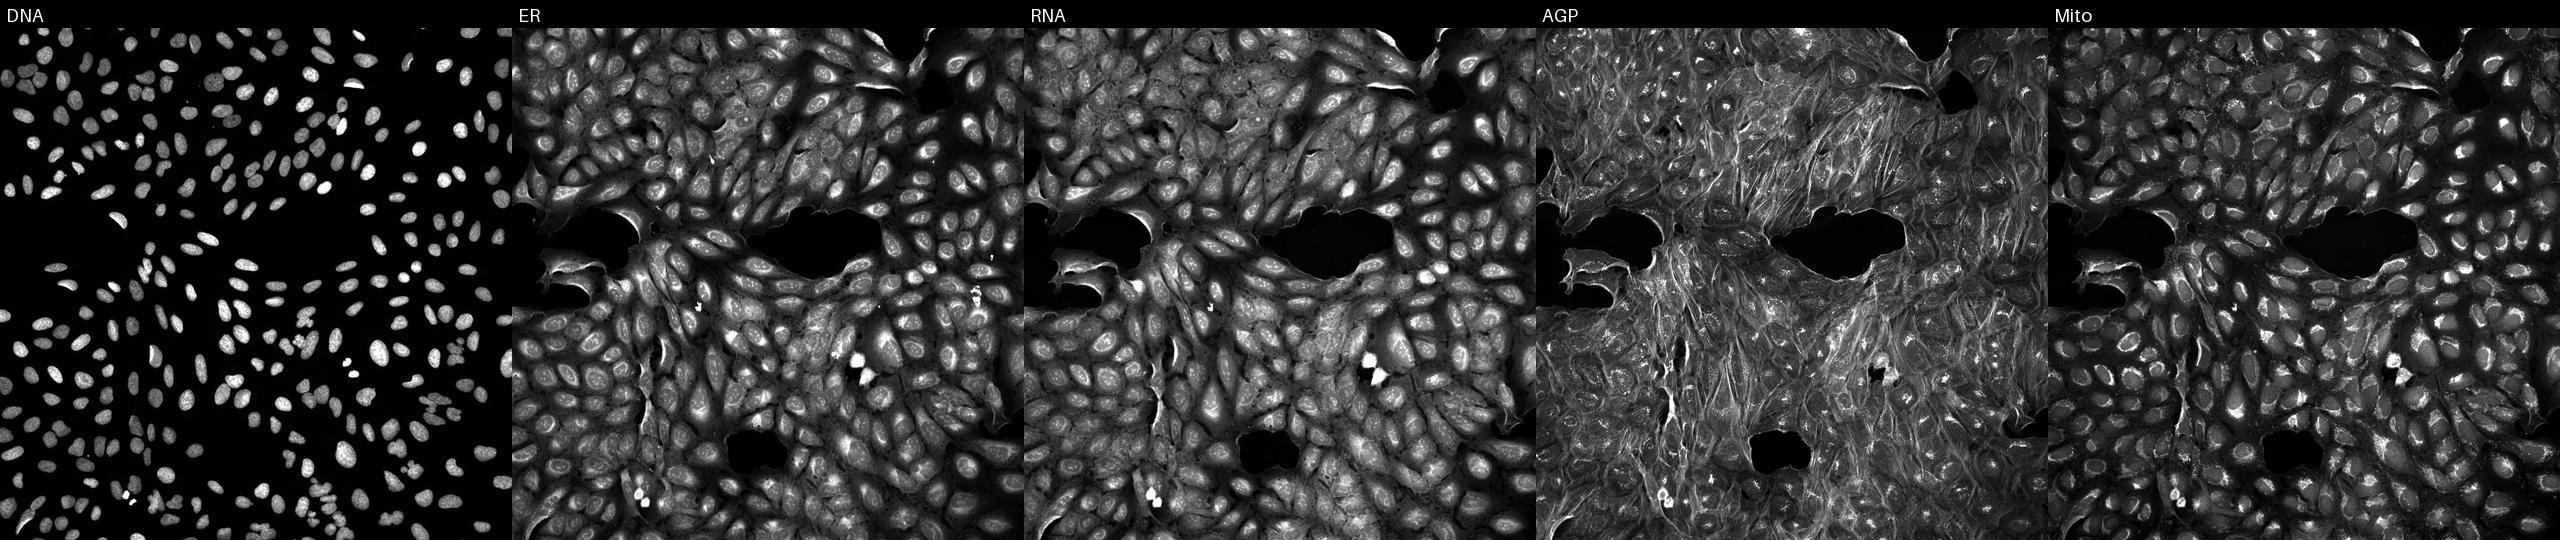
Five-channel Cell Painting image of U2OS cells exposed to a small-molecule compound (InChIKey ODUOJXZPIYUATO-UHFFFAOYSA-N) (JUMP id JCP2022_063174). From left to right: DNA (nuclei); ER (endoplasmic reticulum); RNA (nucleoli and cytoplasmic RNA); AGP (actin cytoskeleton, Golgi, and plasma membrane); Mito (mitochondria). Source 5, plate ACPJUM051, well F20.